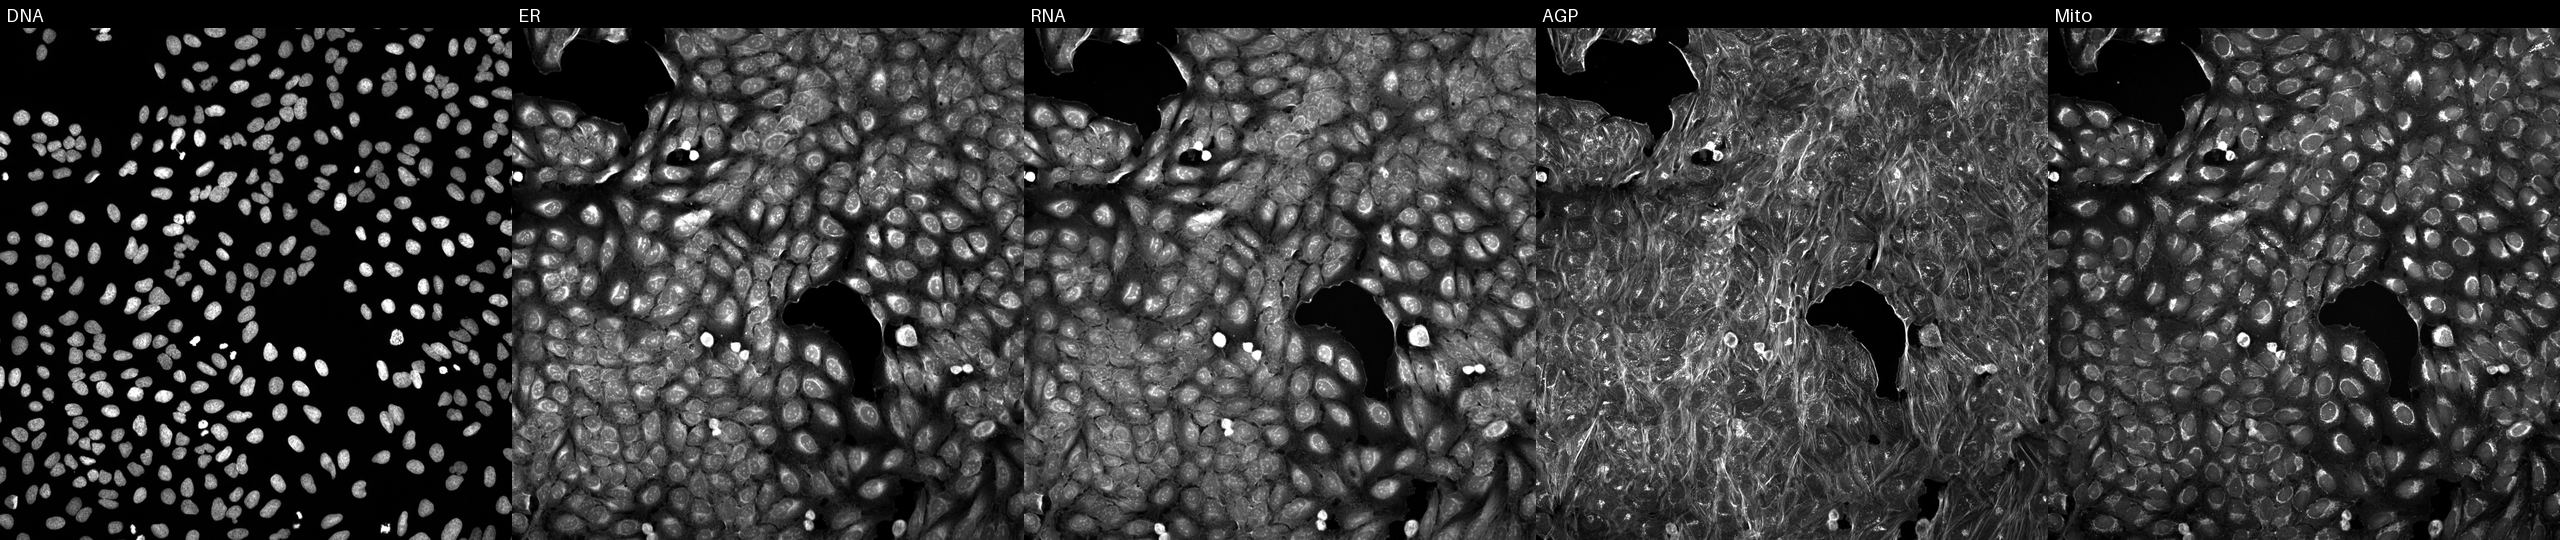
Five-channel Cell Painting image of U2OS cells treated with a small-molecule compound (InChIKey NOIIUHRQUVNIDD-UHFFFAOYSA-N) (JUMP id JCP2022_060311). Panels show, left to right, DNA, ER, RNA, AGP, and Mito.